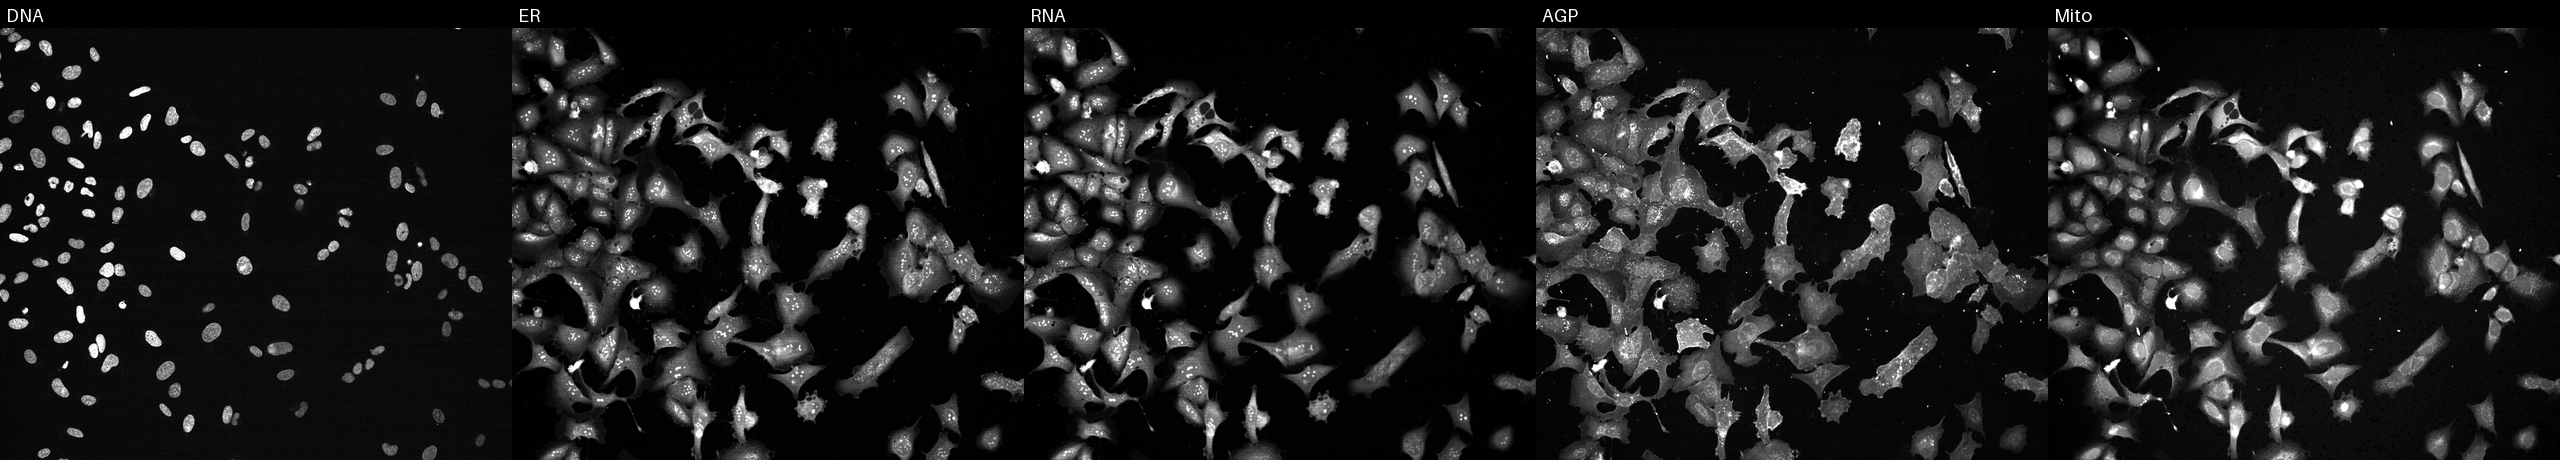
JUMP Cell Painting — CRISPR plate. U2OS cells following CRISPR knockout of PSMD7. Panels show, left to right, DNA (nuclei); ER (endoplasmic reticulum); RNA (nucleoli and cytoplasmic RNA); AGP (actin cytoskeleton, Golgi, and plasma membrane); Mito (mitochondria). Source 13, plate CP-CC9-R1-01, well E20.